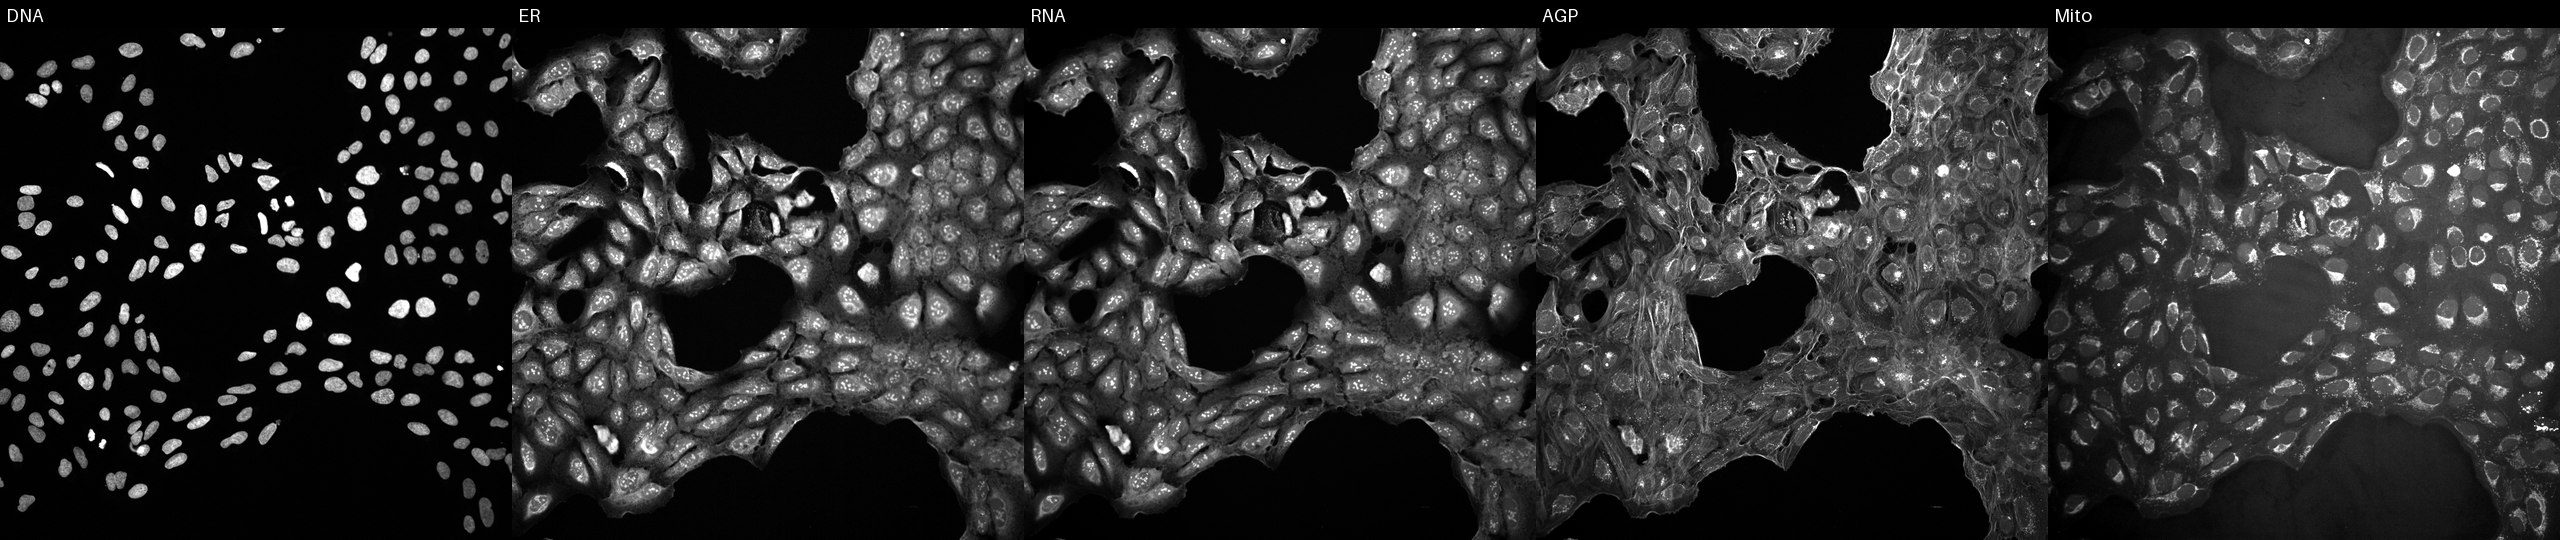
High-content fluorescence microscopy (Cell Painting). Cell line: U2OS. Perturbation: in an empty control well (no perturbation) (JUMP id JCP2022_999999). The five panels, left to right, show DNA (nuclei); ER (endoplasmic reticulum); RNA (nucleoli and cytoplasmic RNA); AGP (actin cytoskeleton, Golgi, and plasma membrane); Mito (mitochondria). Source 10, plate Dest210531-152149, well P16.